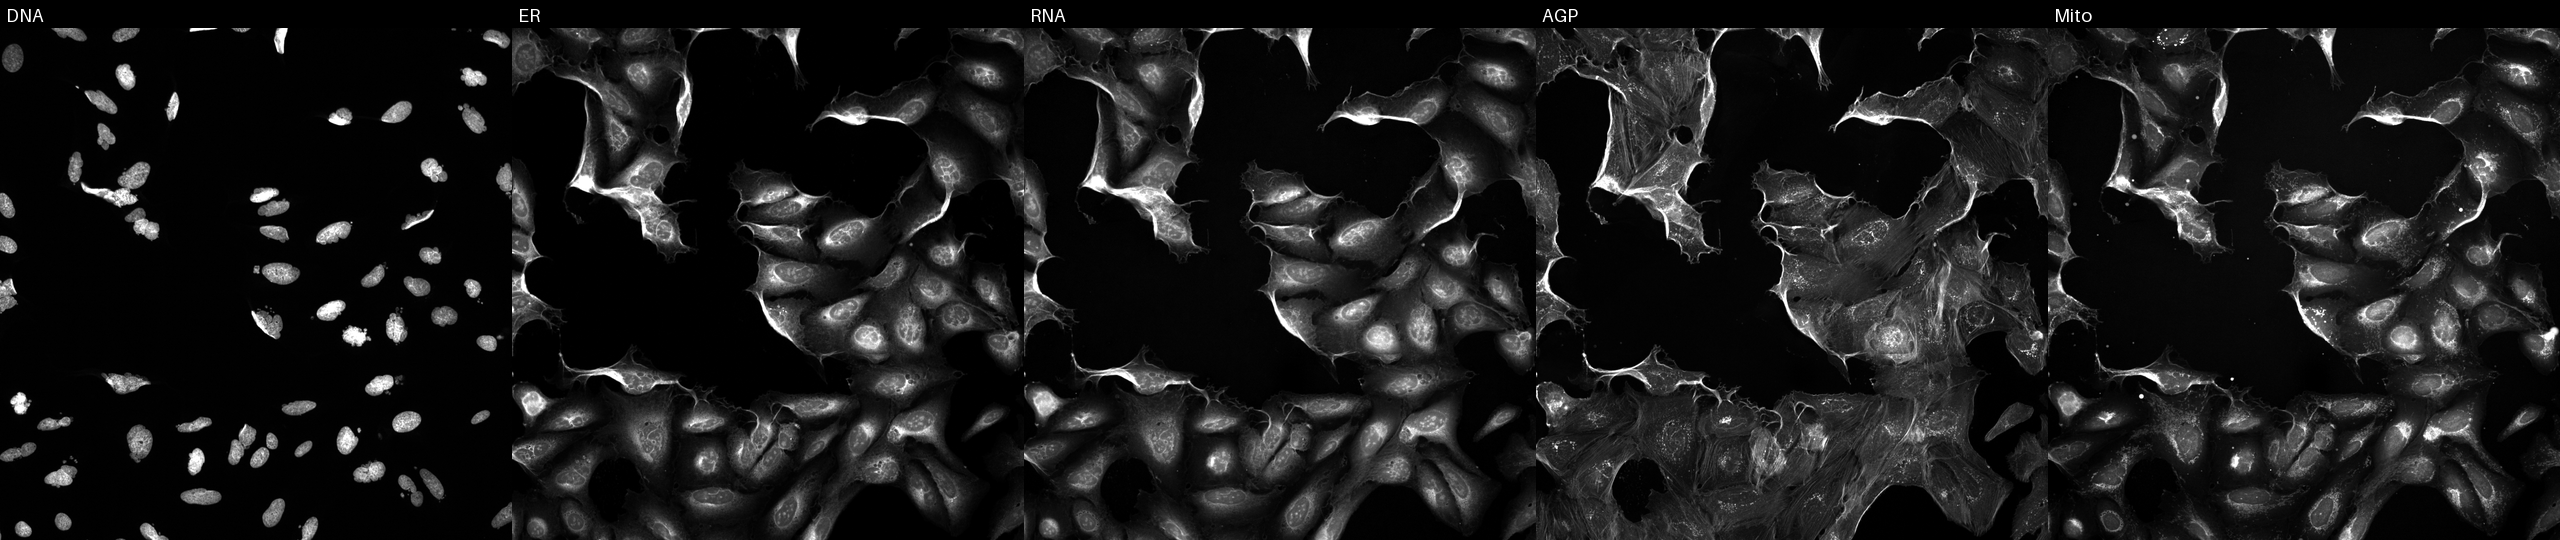
Channels (left→right): DNA, ER, RNA, AGP, and Mito. U2OS osteosarcoma cells treated with a small-molecule compound (InChIKey KRBSMMVJJVHVCB-UHFFFAOYSA-N). Cell Painting assay, JUMP-CP dataset. Source 5, plate ACPJUM051, well J07.